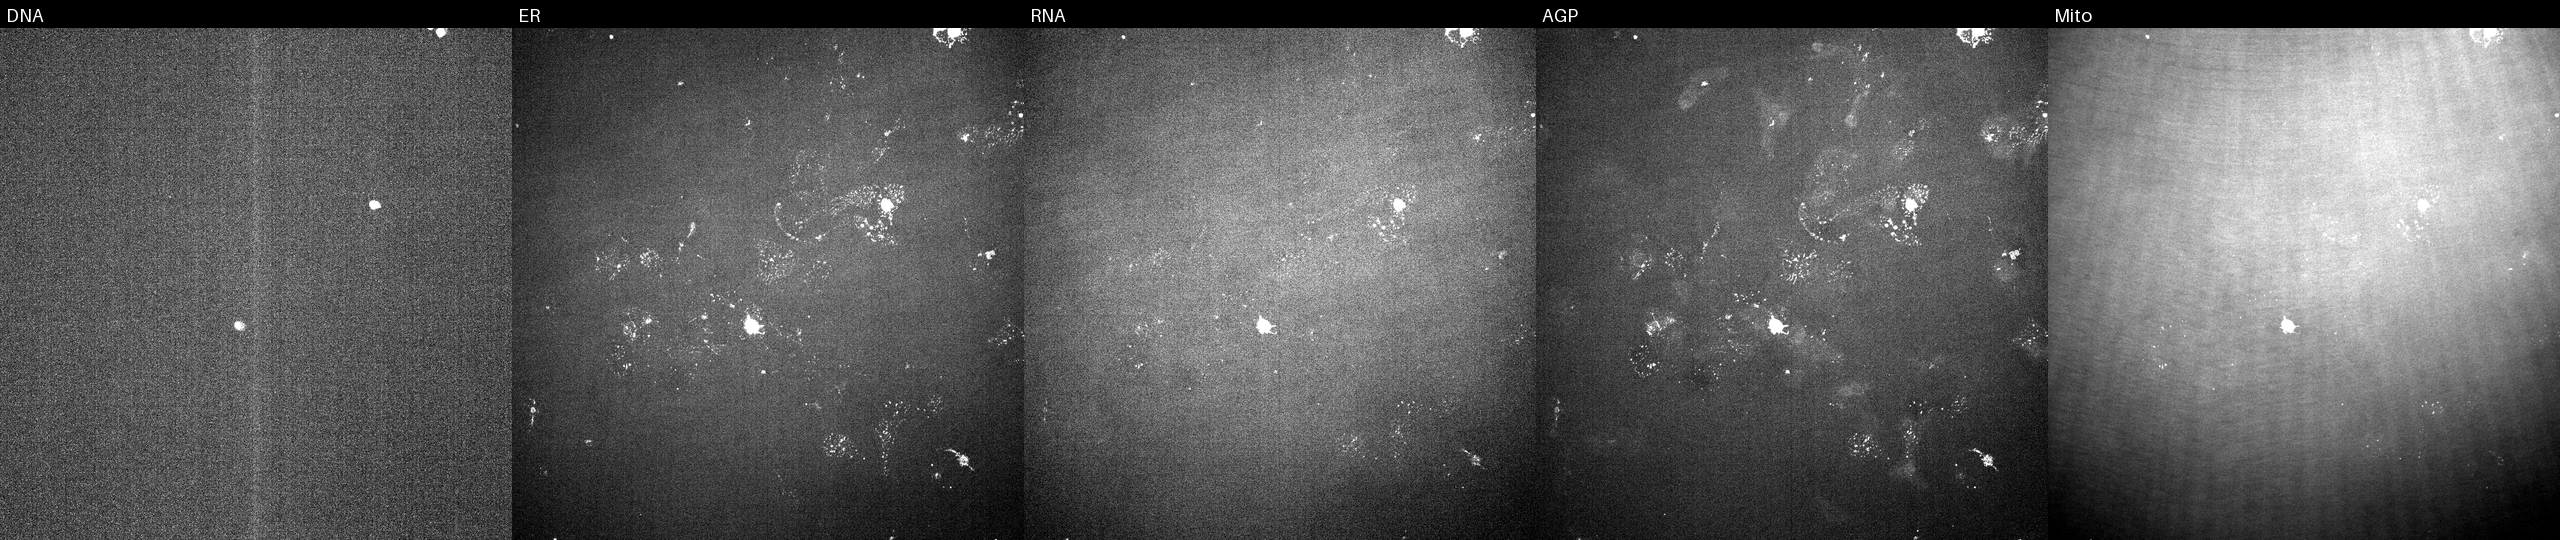
JUMP Cell Painting — TARGET2 plate. U2OS cells exposed to a small-molecule compound (InChIKey LSFLAQVDISHMNB-UHFFFAOYSA-N) (JUMP id JCP2022_051415). From left to right: DNA, ER, RNA, AGP, and Mito.